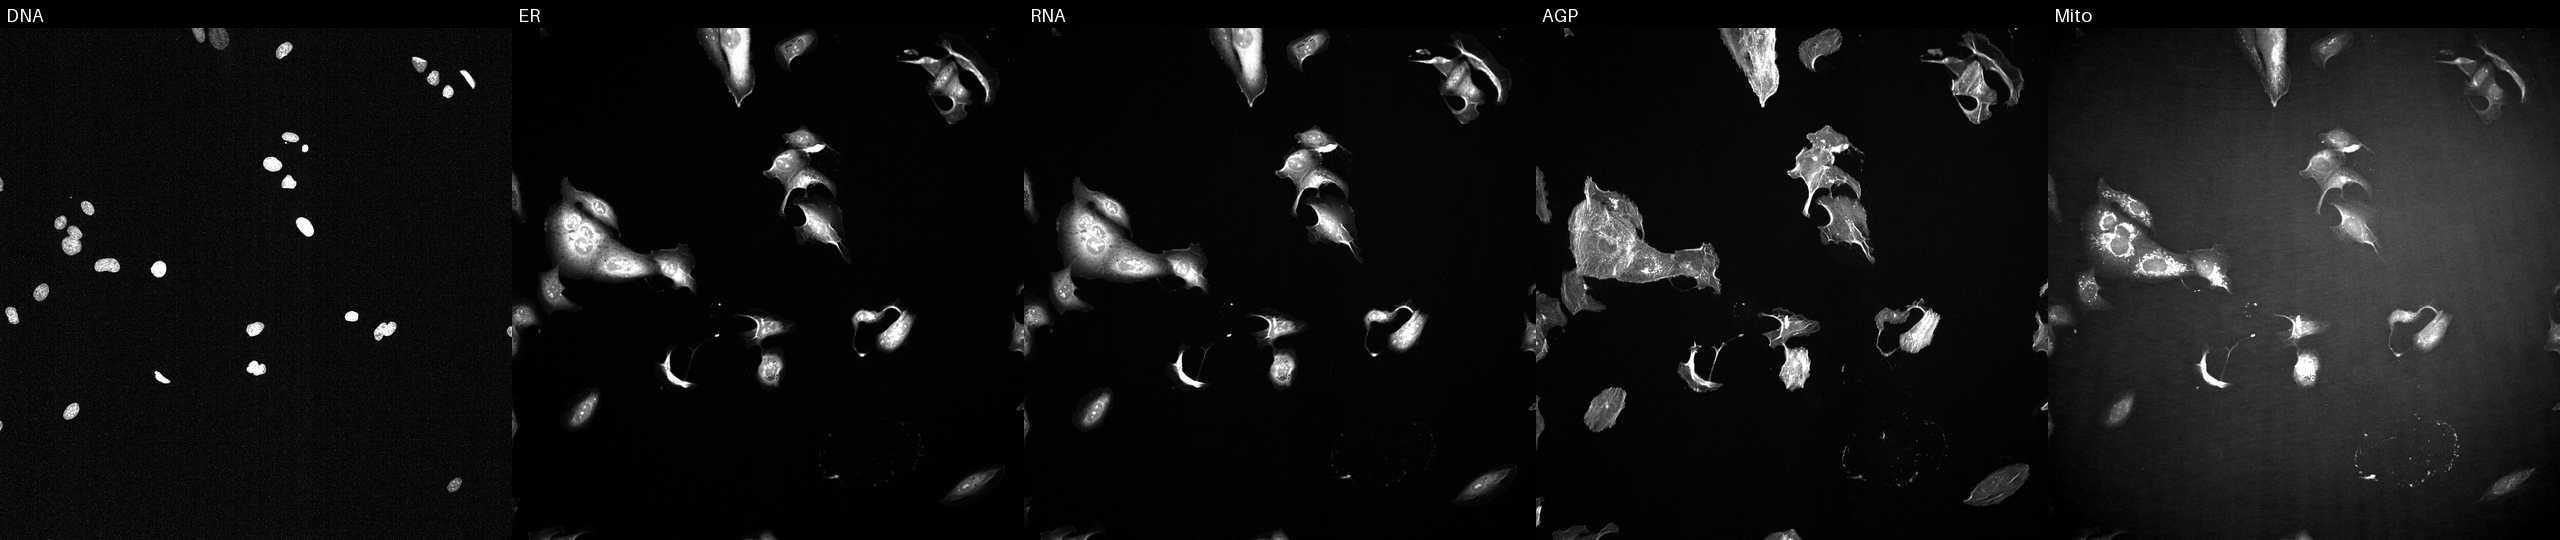
From left to right: Hoechst 33342, concanavalin A, SYTO 14, phalloidin and WGA, MitoTracker. U2OS osteosarcoma cells perturbed with a small-molecule compound (InChIKey MAASHDQFQDDECQ-UHFFFAOYSA-N) (JUMP id JCP2022_052804). Cell Painting assay, JUMP-CP dataset.